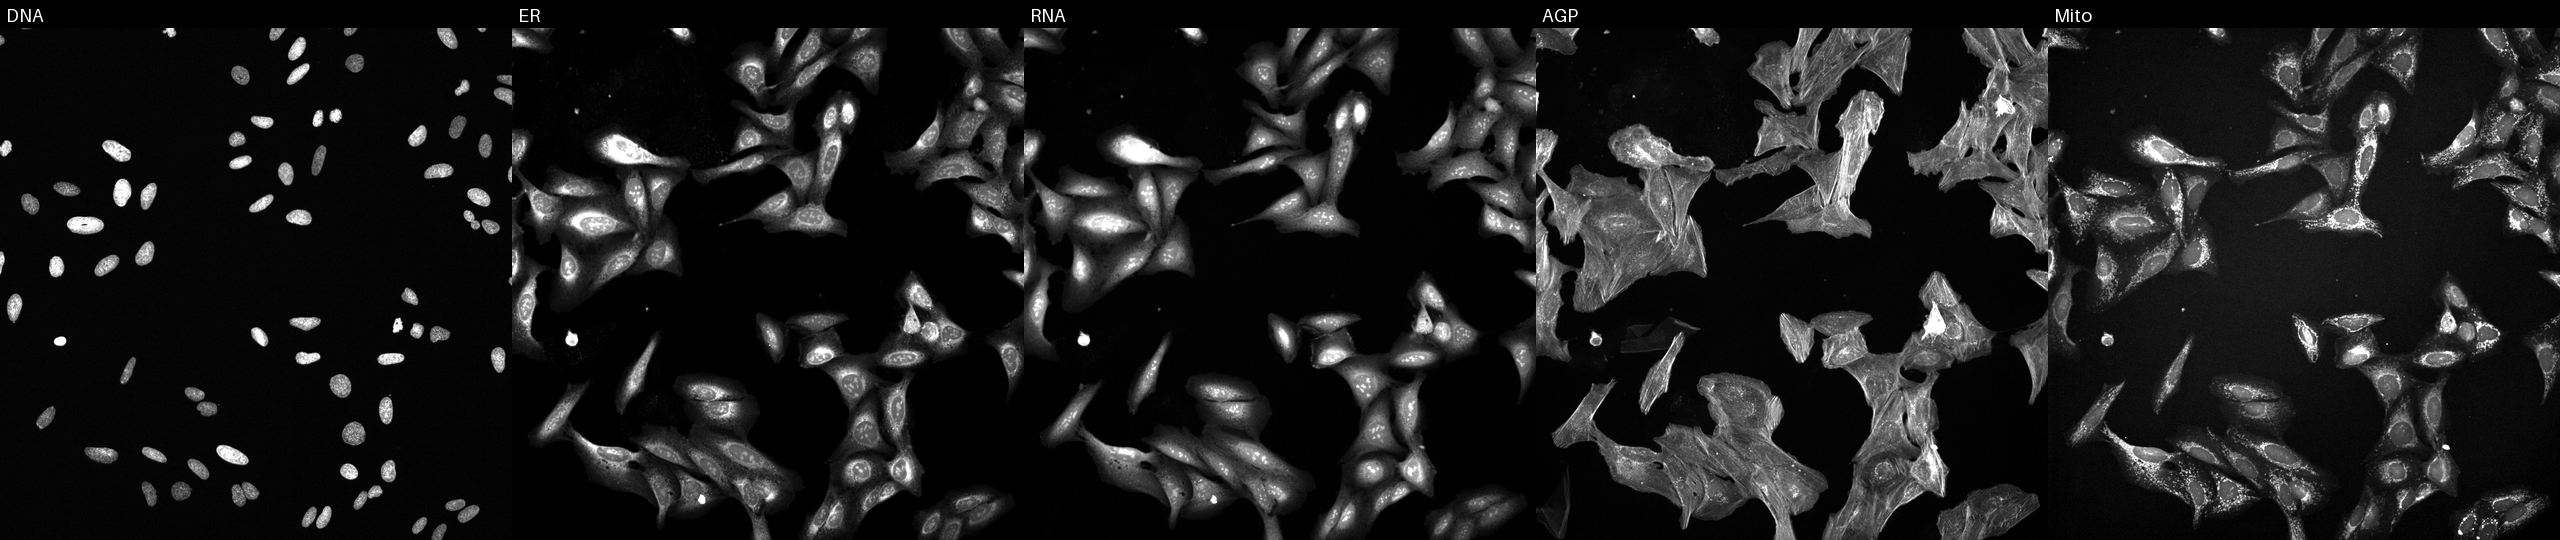
U2OS cells, Cell Painting assay, perturbed with a small-molecule compound. Panels show, left to right, DNA, ER, RNA, AGP, and Mito. Each panel is percentile-stretched 16-bit fluorescence.